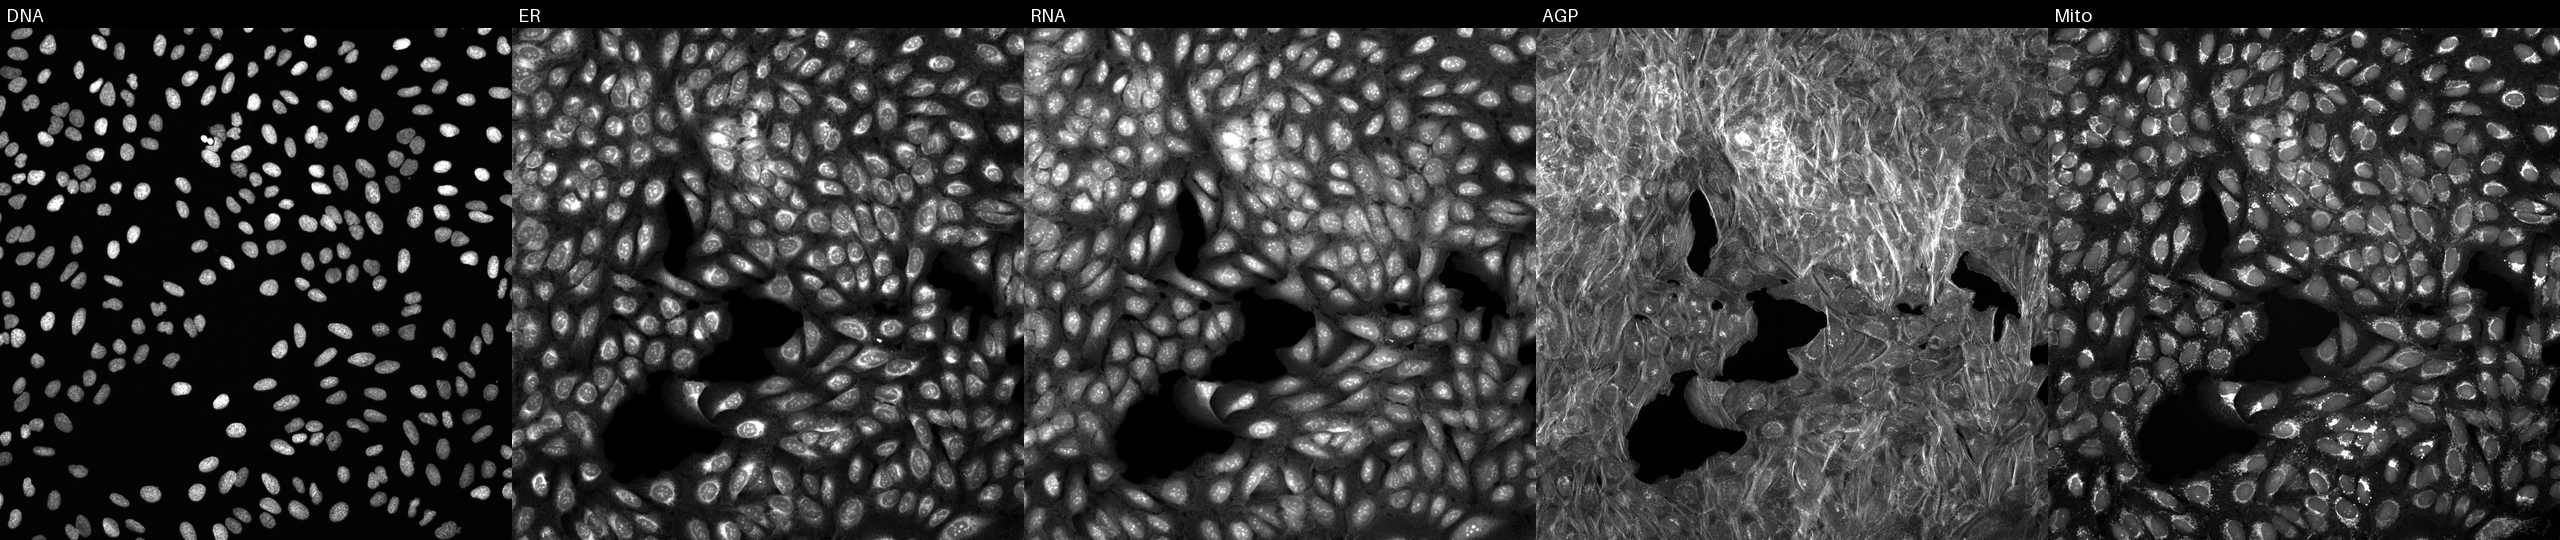
JUMP Cell Painting — TARGET2 plate. U2OS cells exposed to a small-molecule compound (InChIKey ZESFDAKNYJQYKO-UHFFFAOYSA-N). Channels (left→right): DNA, ER, RNA, AGP, and Mito. Source 6, plate 110000294901, well P15.